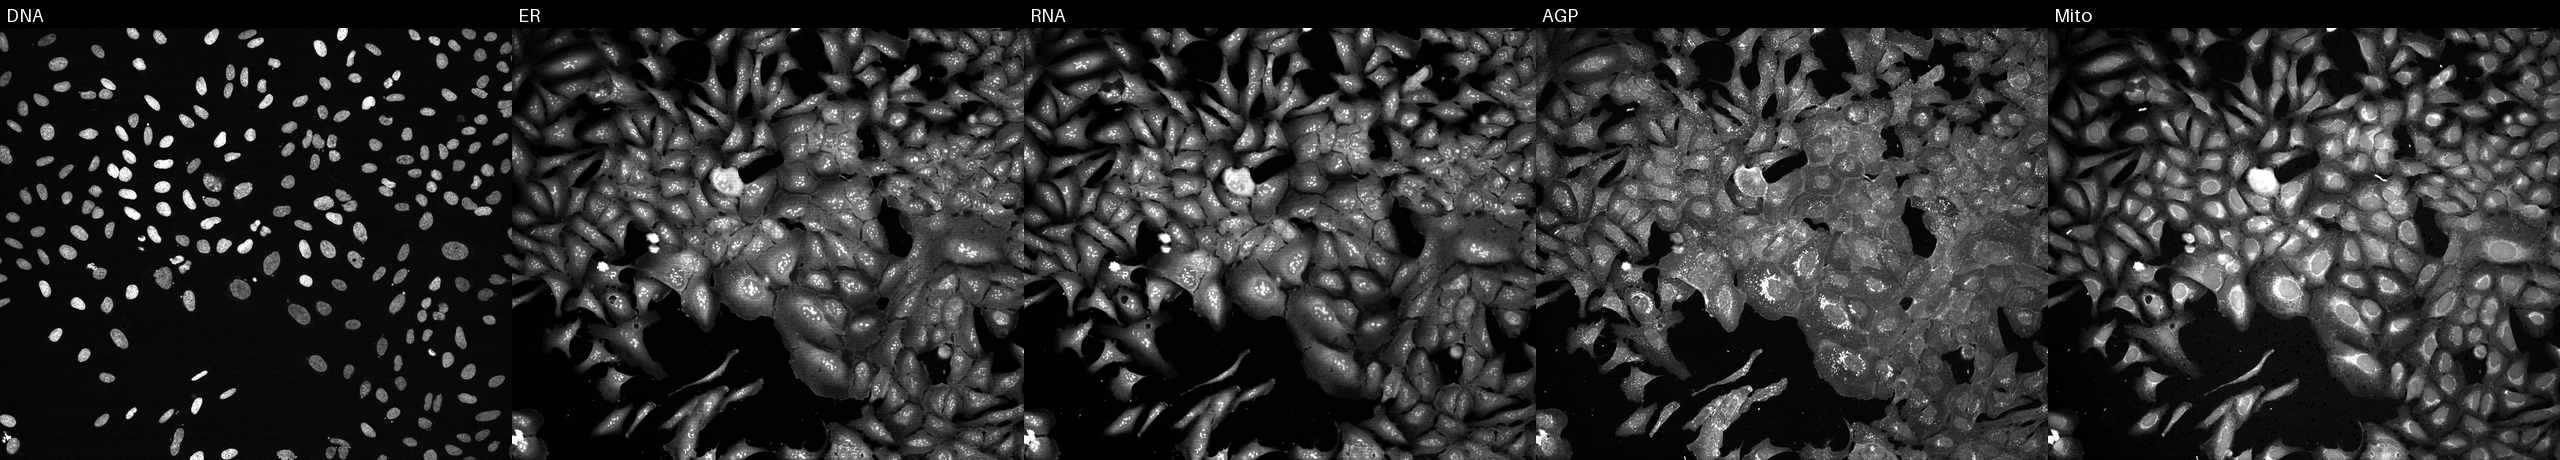
This image strip shows the five Cell Painting channels for a single field of U2OS cells CRISPR-edited to disrupt ELAC2. Channels (left→right): Hoechst 33342, concanavalin A, SYTO 14, phalloidin and WGA, MitoTracker. Source 13, plate CP-CC9-R1-02, well E20.